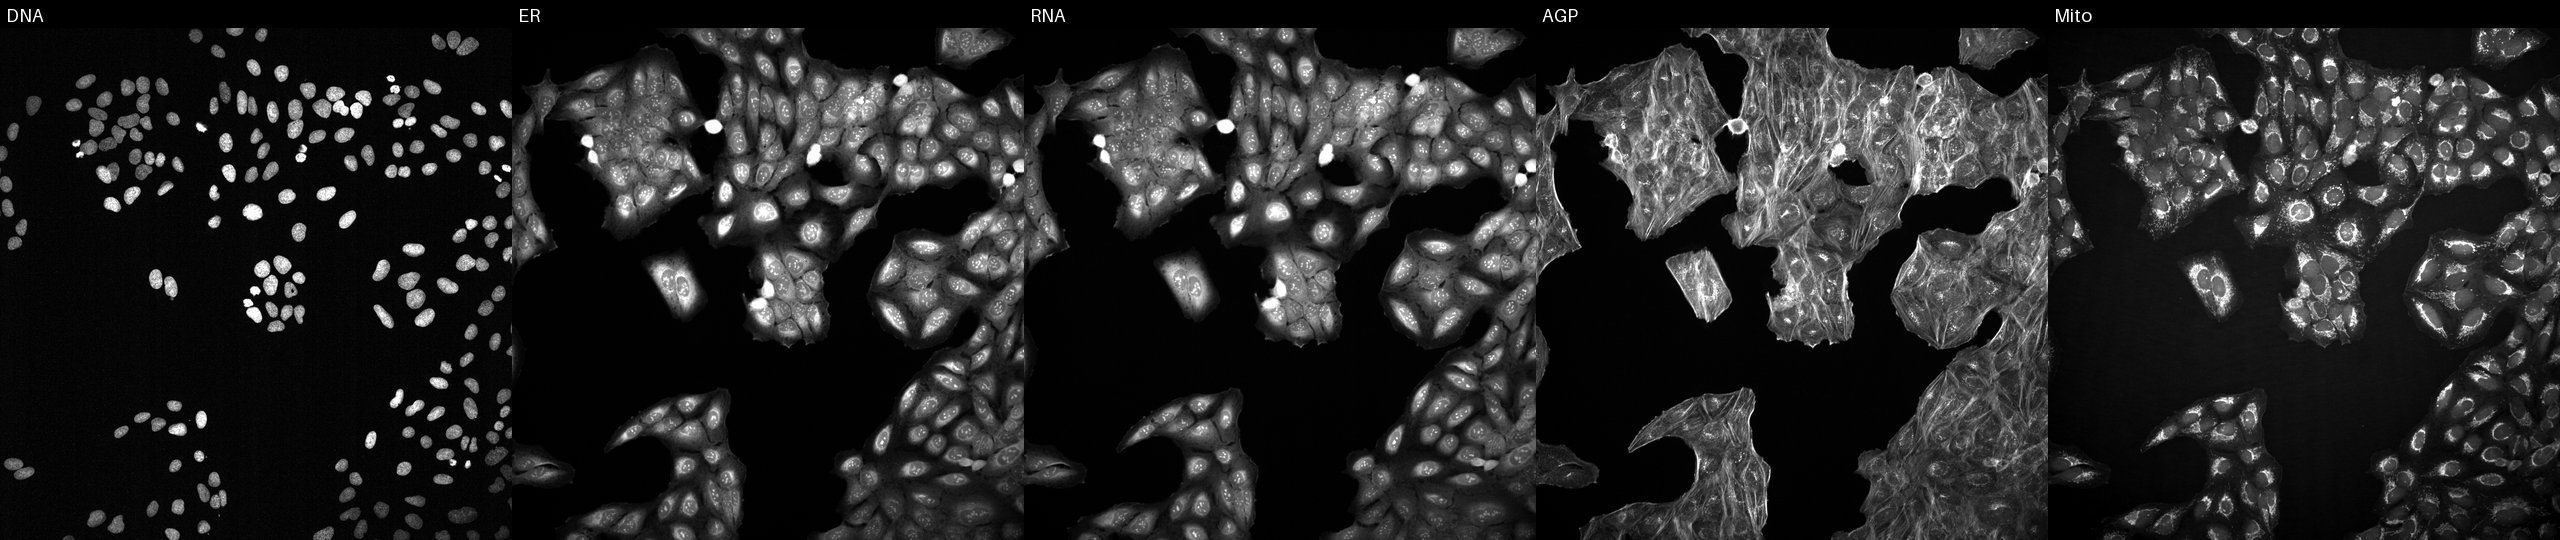
Five-channel Cell Painting image of U2OS cells exposed to a small-molecule compound (InChIKey UPWGQKDVAURUGE-UHFFFAOYSA-N). Panels show, left to right, Hoechst 33342, concanavalin A, SYTO 14, phalloidin and WGA, MitoTracker. Source 2, plate 1053600674, well P14.